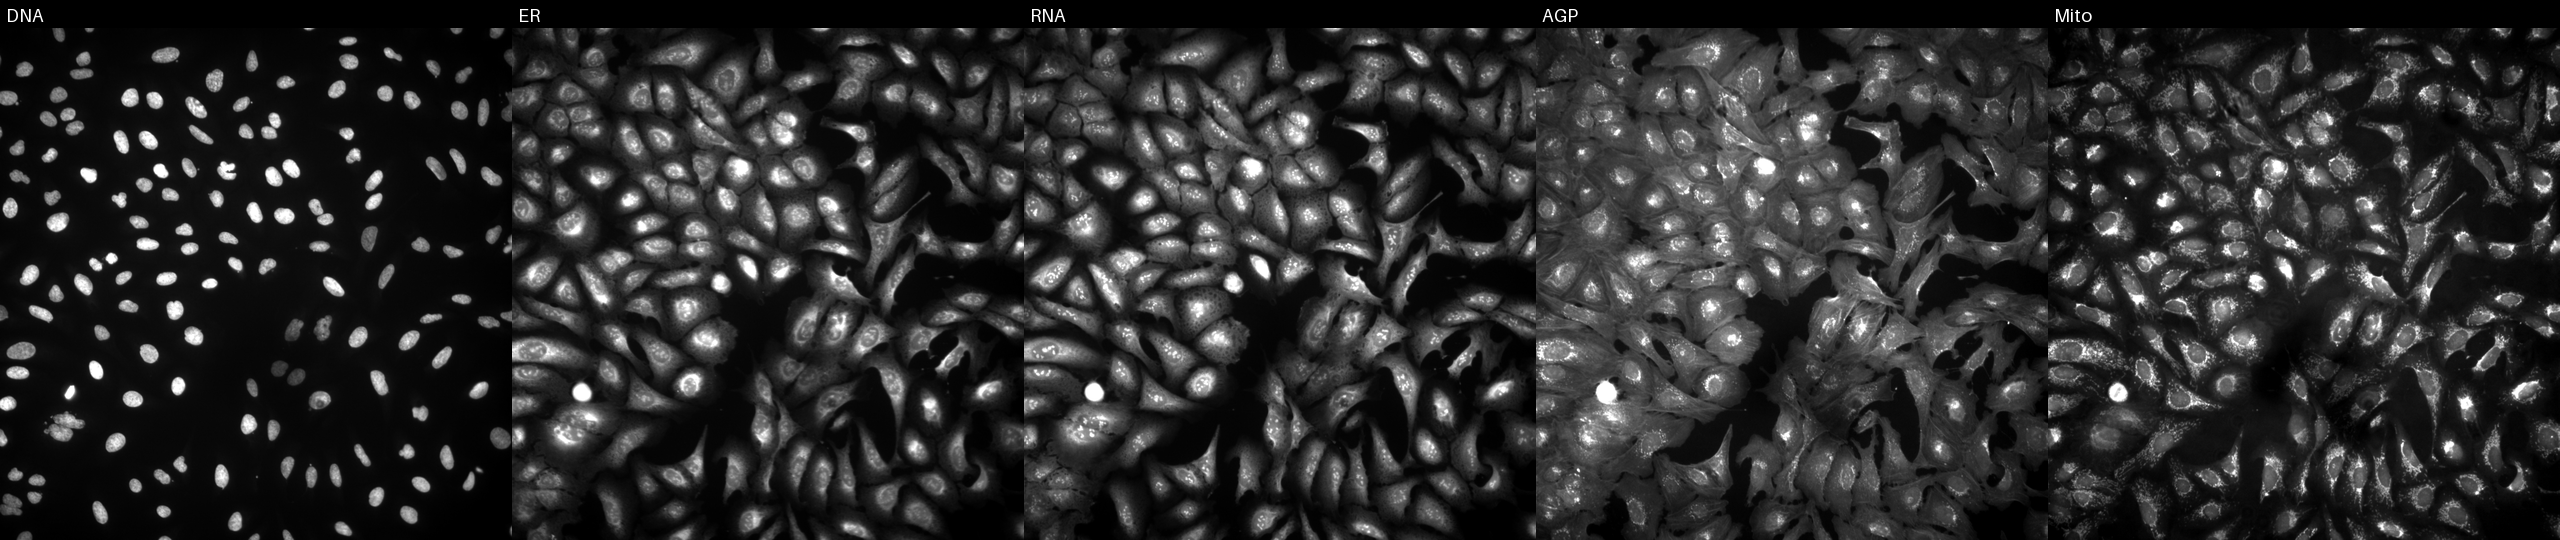
This image strip shows the five Cell Painting channels for a single field of U2OS cells transduced with an ORF construct for R3HCC1L (JUMP id JCP2022_911055). The five panels, left to right, show DNA (nuclei); ER (endoplasmic reticulum); RNA (nucleoli and cytoplasmic RNA); AGP (actin cytoskeleton, Golgi, and plasma membrane); Mito (mitochondria).